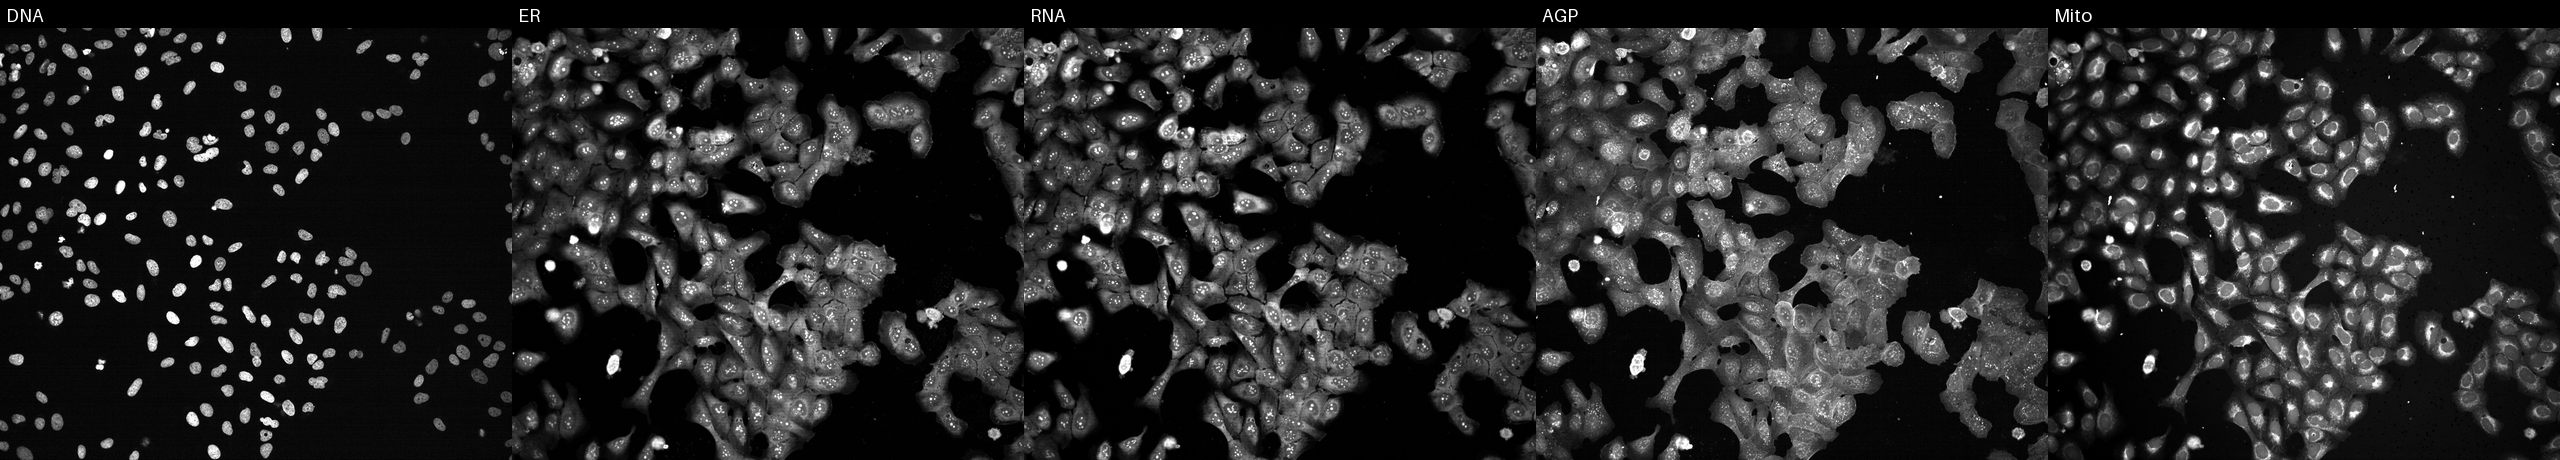
This image strip shows the five Cell Painting channels for a single field of U2OS cells with CCT2 knocked out by CRISPR (JUMP id JCP2022_801136). The five panels, left to right, show Hoechst 33342, concanavalin A, SYTO 14, phalloidin and WGA, MitoTracker. Source 13, plate CP-CC9-R5-01, well F20.